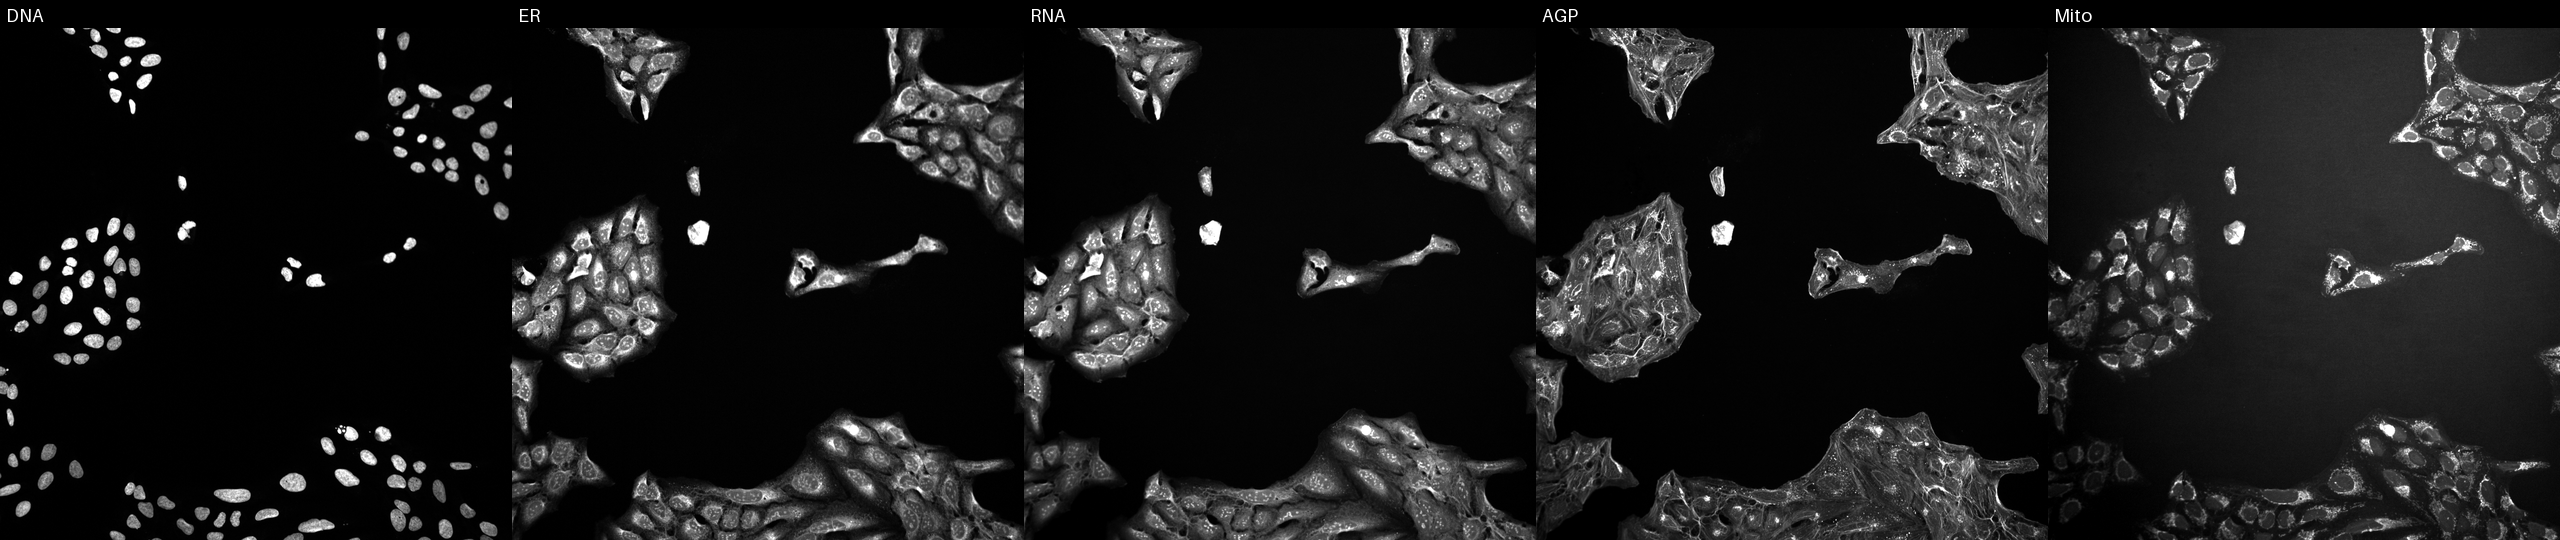
JUMP Cell Painting — COMPOUND plate. U2OS cells exposed to a small-molecule compound (InChIKey PUQPFRUZZBJOOH-UHFFFAOYSA-N) (JUMP id JCP2022_071061). Channels (left→right): Hoechst 33342, concanavalin A, SYTO 14, phalloidin and WGA, MitoTracker.